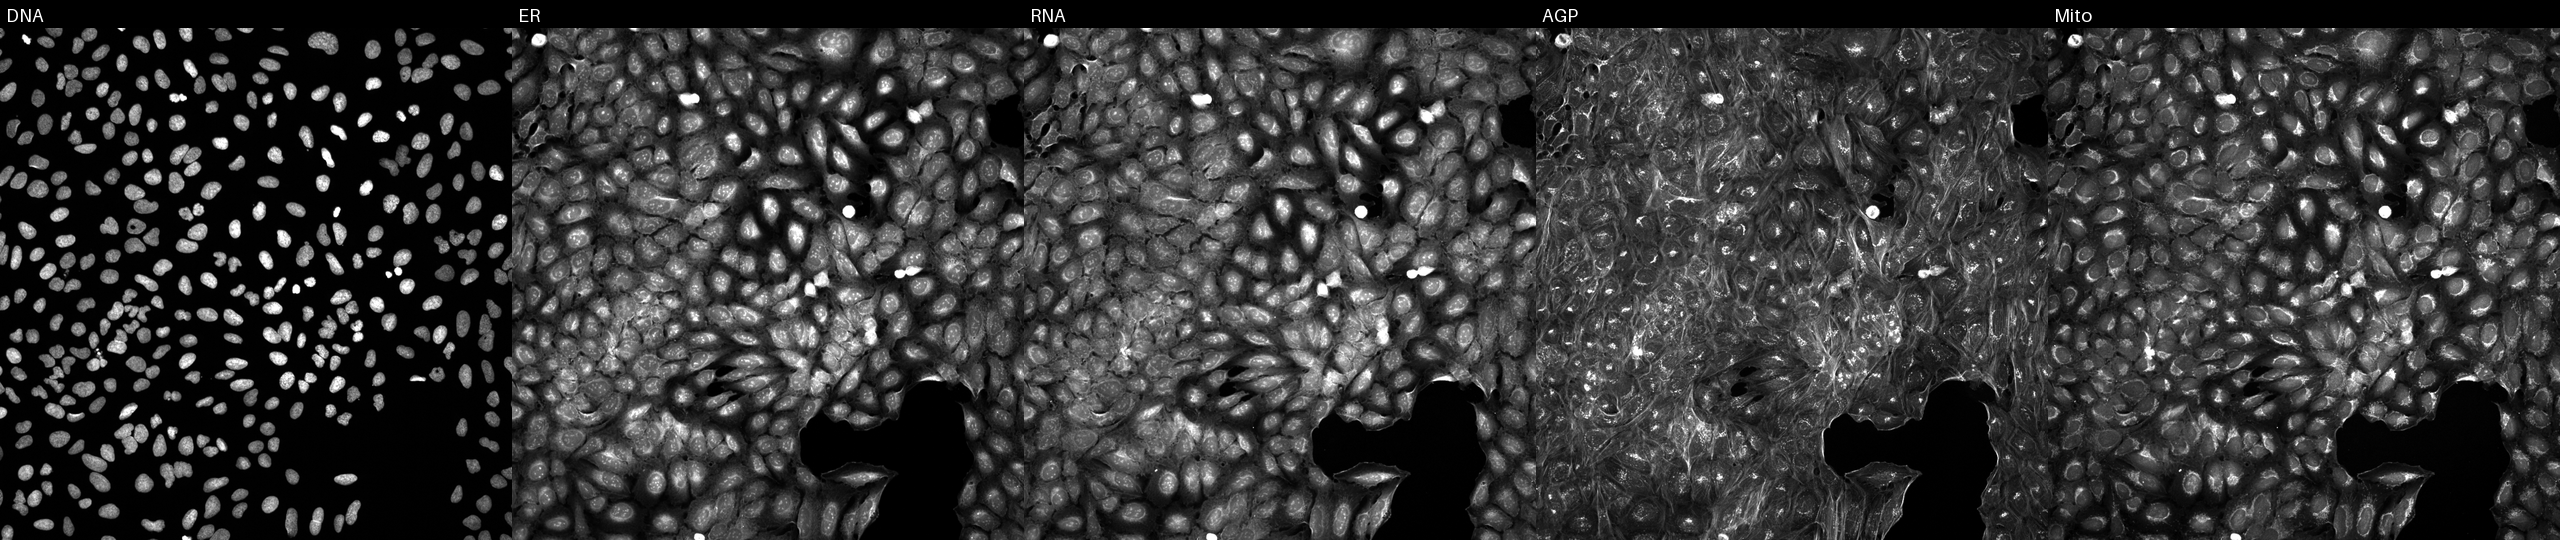
This image strip shows the five Cell Painting channels for a single field of U2OS cells exposed to a small-molecule compound. From left to right: Hoechst 33342, concanavalin A, SYTO 14, phalloidin and WGA, MitoTracker. Source 5, plate APTJUM105, well D17.